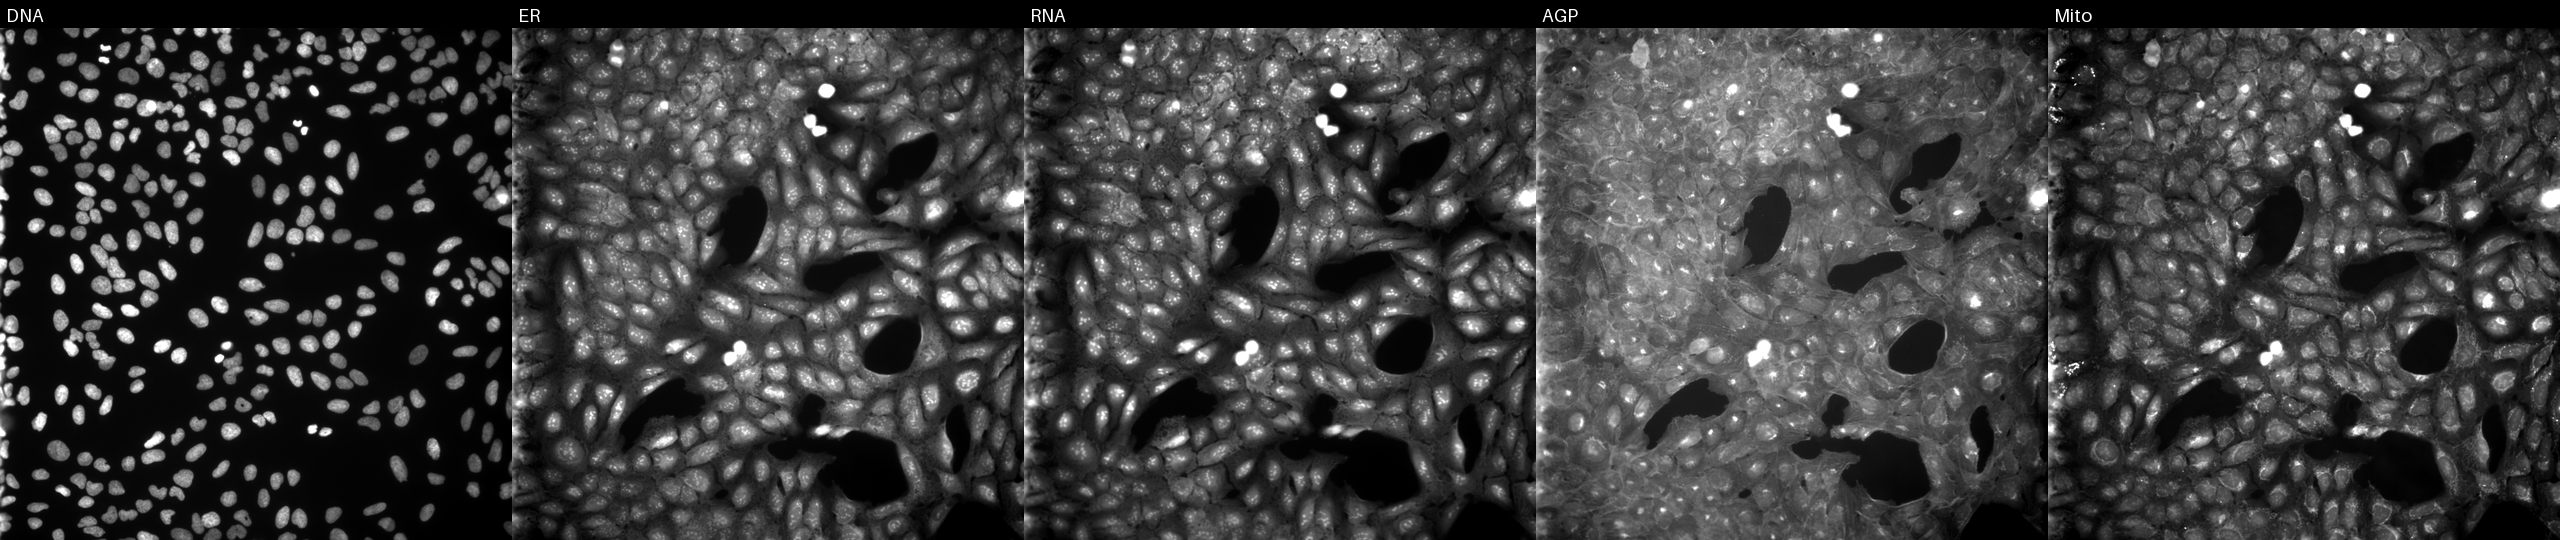
Five-channel Cell Painting image of U2OS cells perturbed with a small-molecule compound [SMILES: O=S1(=O)CCC(NC(=S)N2CCOCC2)C1]. The five panels, left to right, show DNA (nuclei); ER (endoplasmic reticulum); RNA (nucleoli and cytoplasmic RNA); AGP (actin cytoskeleton, Golgi, and plasma membrane); Mito (mitochondria). Source 9, plate GR00003382, well E22.